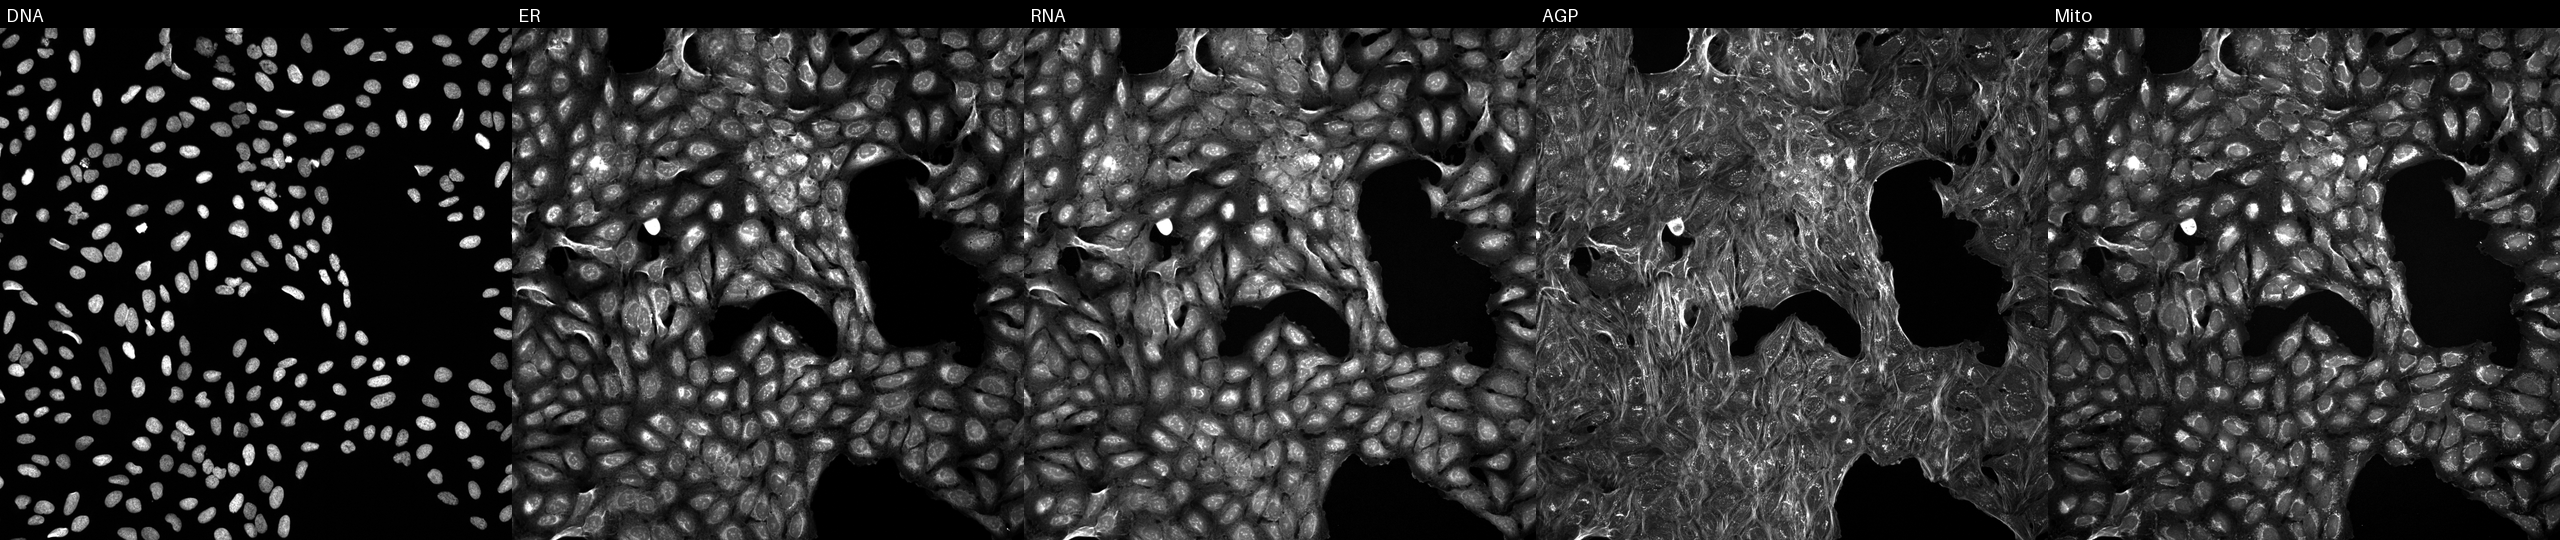
U2OS cells, Cell Painting assay, exposed to a small-molecule compound (InChIKey XFILPEOLDIKJHX-UHFFFAOYSA-N) (JUMP id JCP2022_103291). From left to right: Hoechst 33342, concanavalin A, SYTO 14, phalloidin and WGA, MitoTracker. Each panel is percentile-stretched 16-bit fluorescence. Source 5, plate ACPJUM012, well G20.